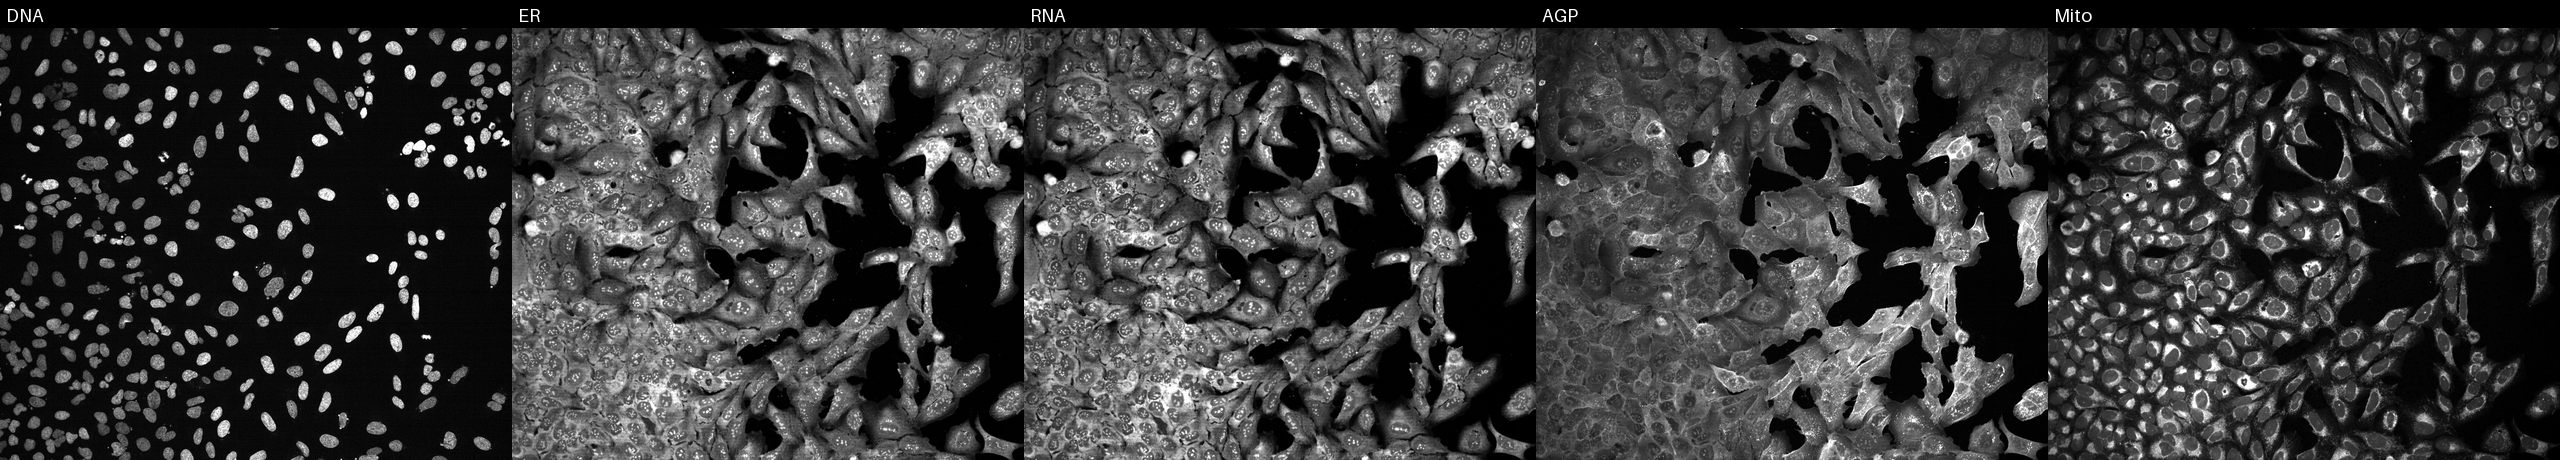
High-content fluorescence microscopy (Cell Painting). Cell line: U2OS. Perturbation: following CRISPR knockout of PLG. Panels show, left to right, Hoechst 33342, concanavalin A, SYTO 14, phalloidin and WGA, MitoTracker.